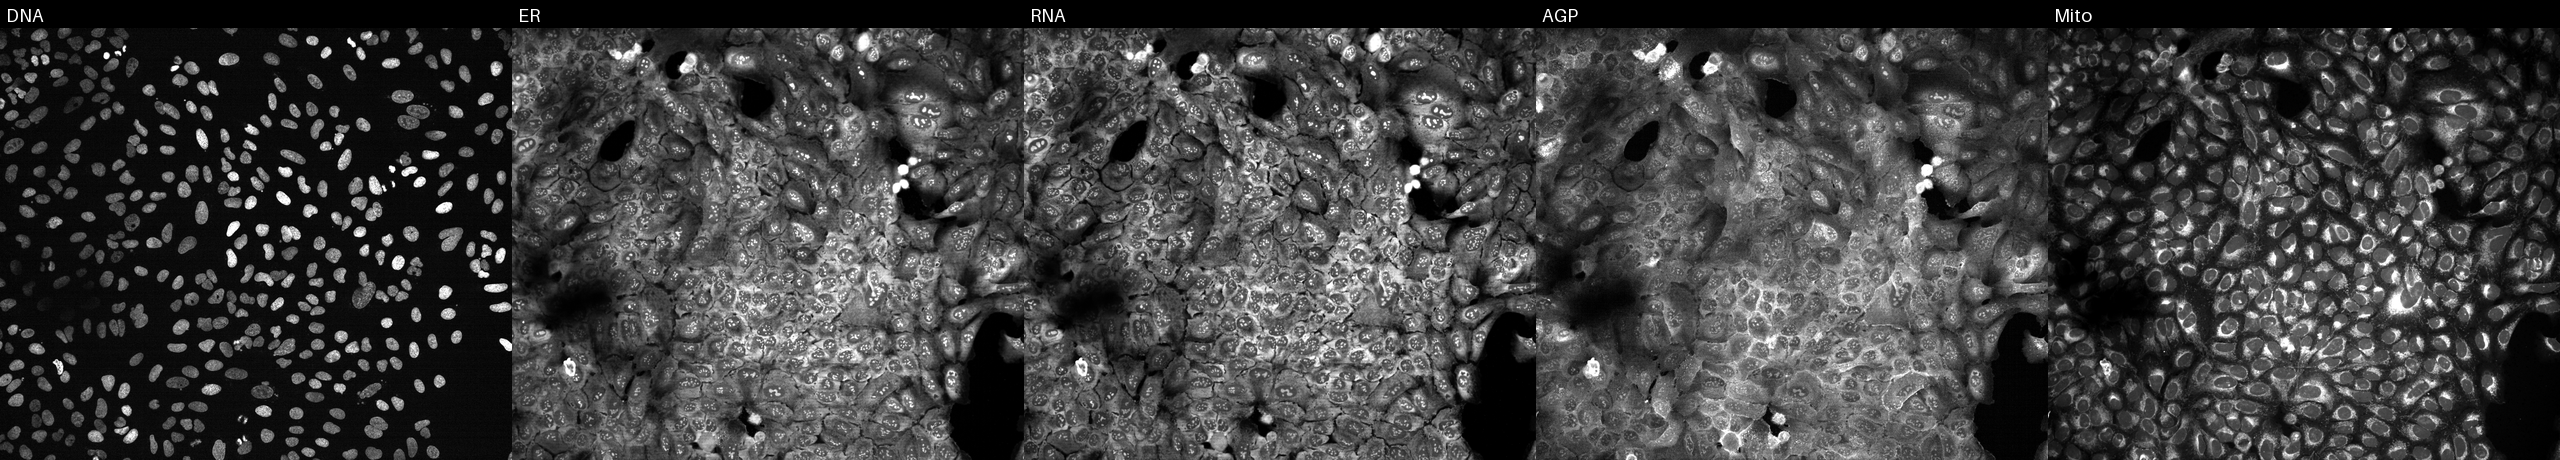
Five-channel Cell Painting image of U2OS cells following CRISPR knockout of SUOX (JUMP id JCP2022_806884). From left to right: DNA (nuclei); ER (endoplasmic reticulum); RNA (nucleoli and cytoplasmic RNA); AGP (actin cytoskeleton, Golgi, and plasma membrane); Mito (mitochondria). Source 13, plate CP-CC9-R4-03, well L13.